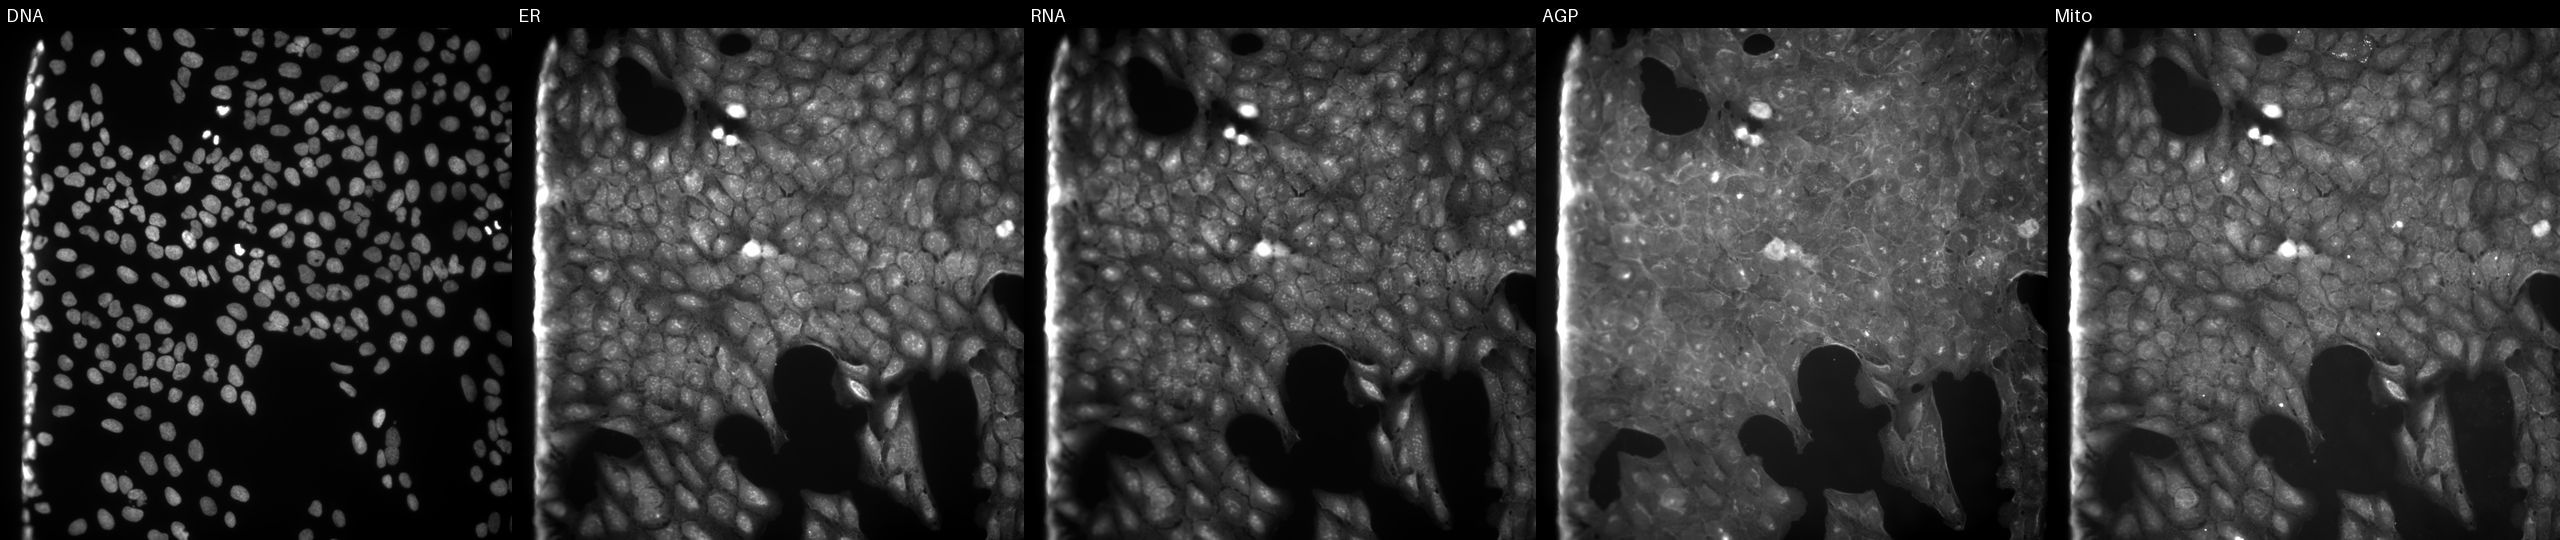
This image strip shows the five Cell Painting channels for a single field of U2OS cells treated with dexamethasone (positive-control compound) (JUMP id JCP2022_025848). From left to right: DNA, ER, RNA, AGP, and Mito. Source 9, plate GR00003382, well S01.